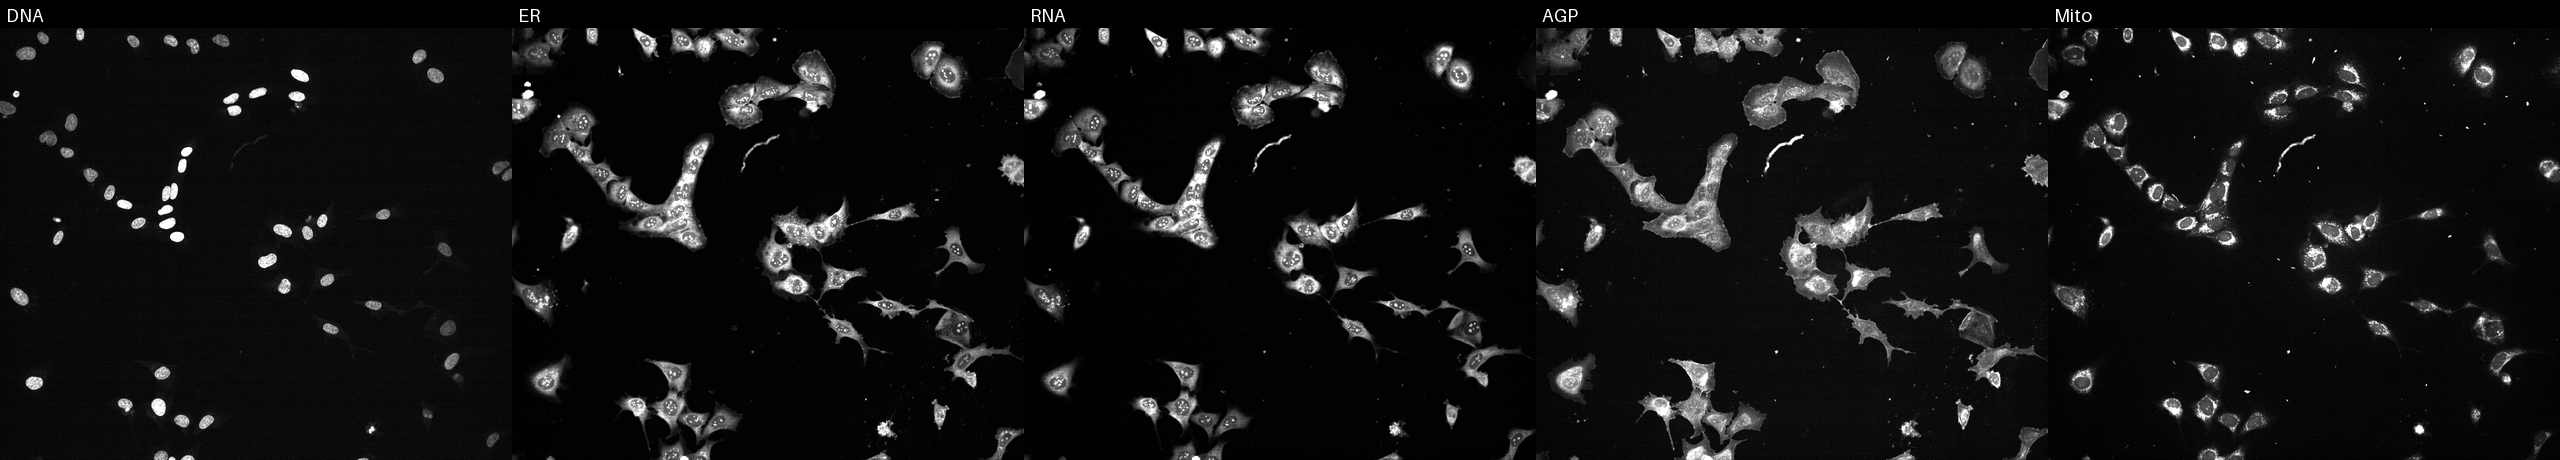
U2OS cells, Cell Painting assay, following CRISPR knockout of PSMD7. From left to right: Hoechst 33342, concanavalin A, SYTO 14, phalloidin and WGA, MitoTracker. Each panel is percentile-stretched 16-bit fluorescence. Source 13, plate CP-CC9-R3-01, well E20.